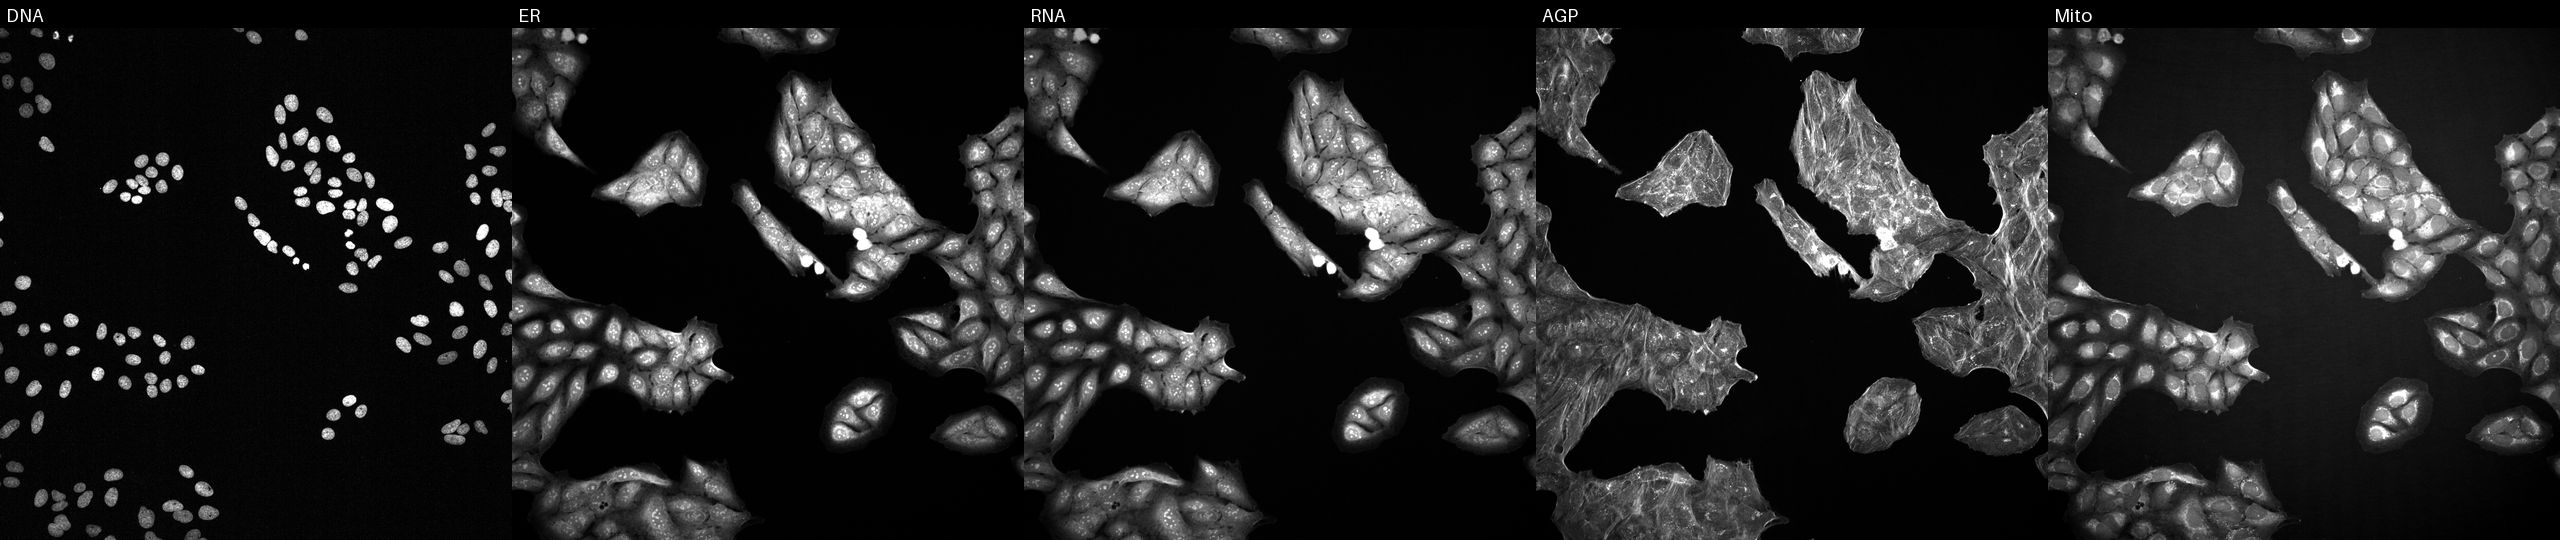
High-content fluorescence microscopy (Cell Painting). Cell line: U2OS. Perturbation: exposed to a small-molecule compound (InChIKey LNFZRMDSZJCZTG-UHFFFAOYSA-N) (JUMP id JCP2022_050516). From left to right: DNA, ER, RNA, AGP, and Mito.